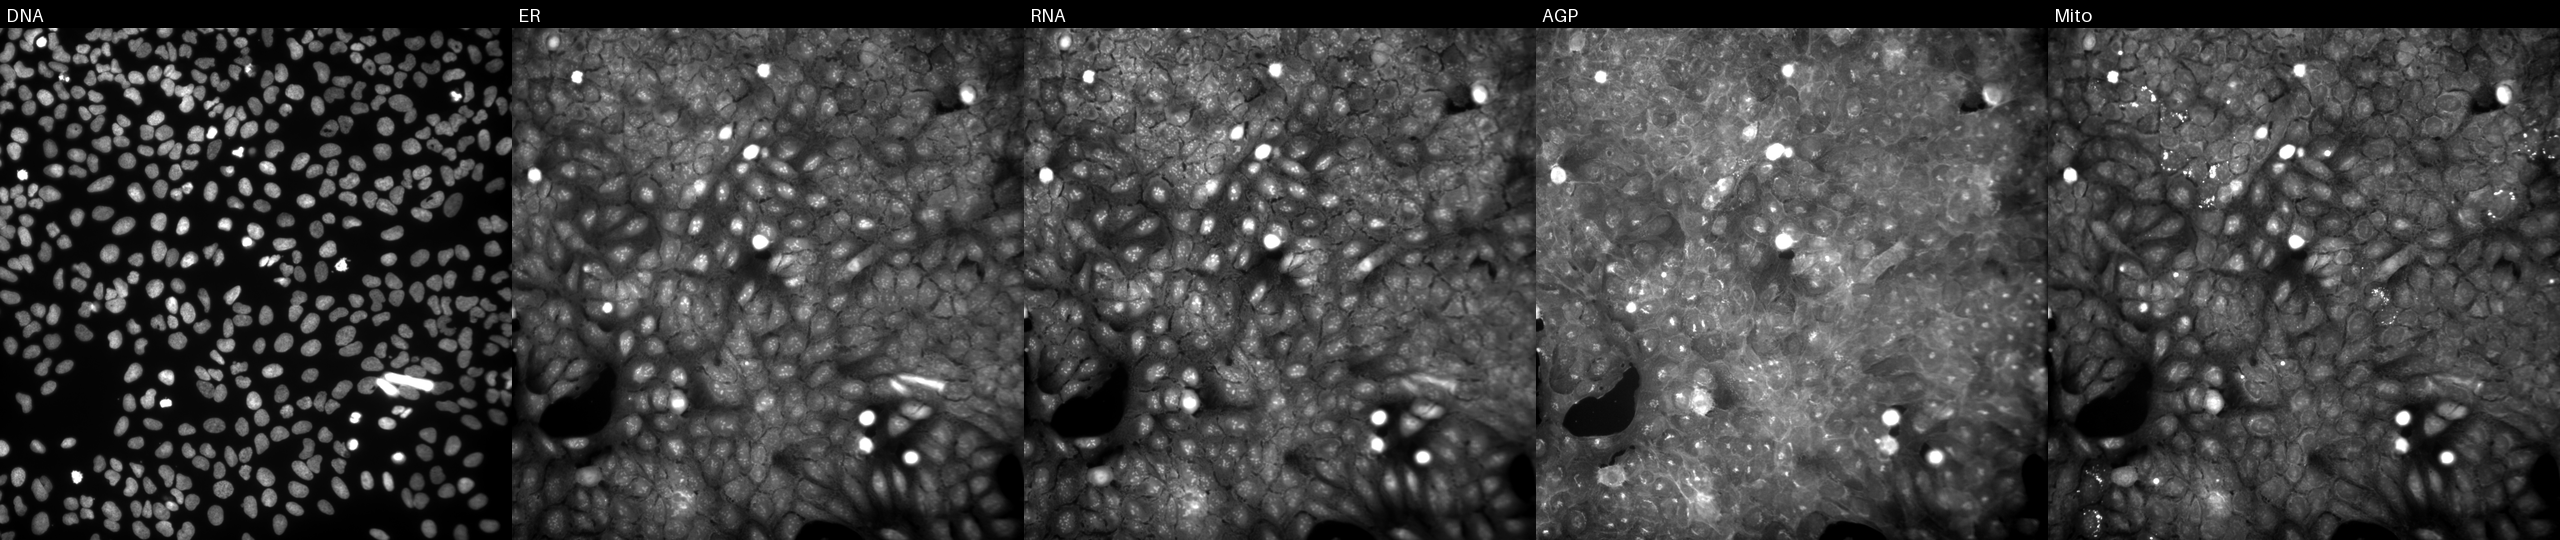
Five-channel Cell Painting image of U2OS cells perturbed with a small-molecule compound (InChIKey BTPRCGPGOMONJP-UHFFFAOYSA-N). The five panels, left to right, show Hoechst 33342, concanavalin A, SYTO 14, phalloidin and WGA, MitoTracker. Source 9, plate GR00003381, well N43.